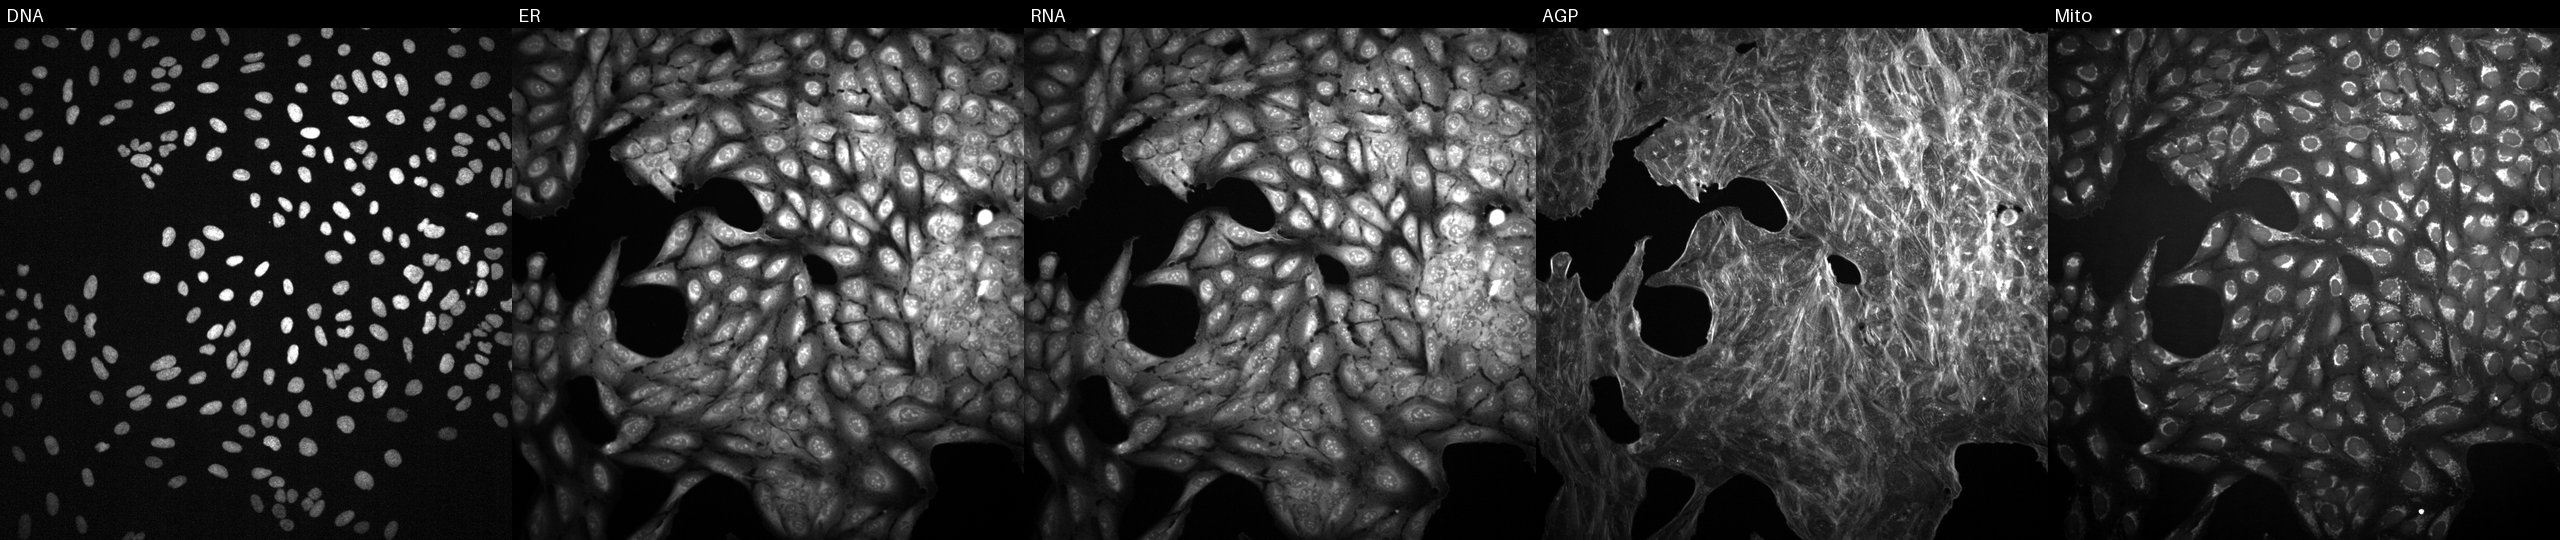
Panels show, left to right, DNA (nuclei); ER (endoplasmic reticulum); RNA (nucleoli and cytoplasmic RNA); AGP (actin cytoskeleton, Golgi, and plasma membrane); Mito (mitochondria). U2OS osteosarcoma cells perturbed with a small-molecule compound (InChIKey WATNXVHKRRTUFK-UHFFFAOYSA-N) (JUMP id JCP2022_097564). Cell Painting assay, JUMP-CP dataset. Source 2, plate 1053597936, well M06.